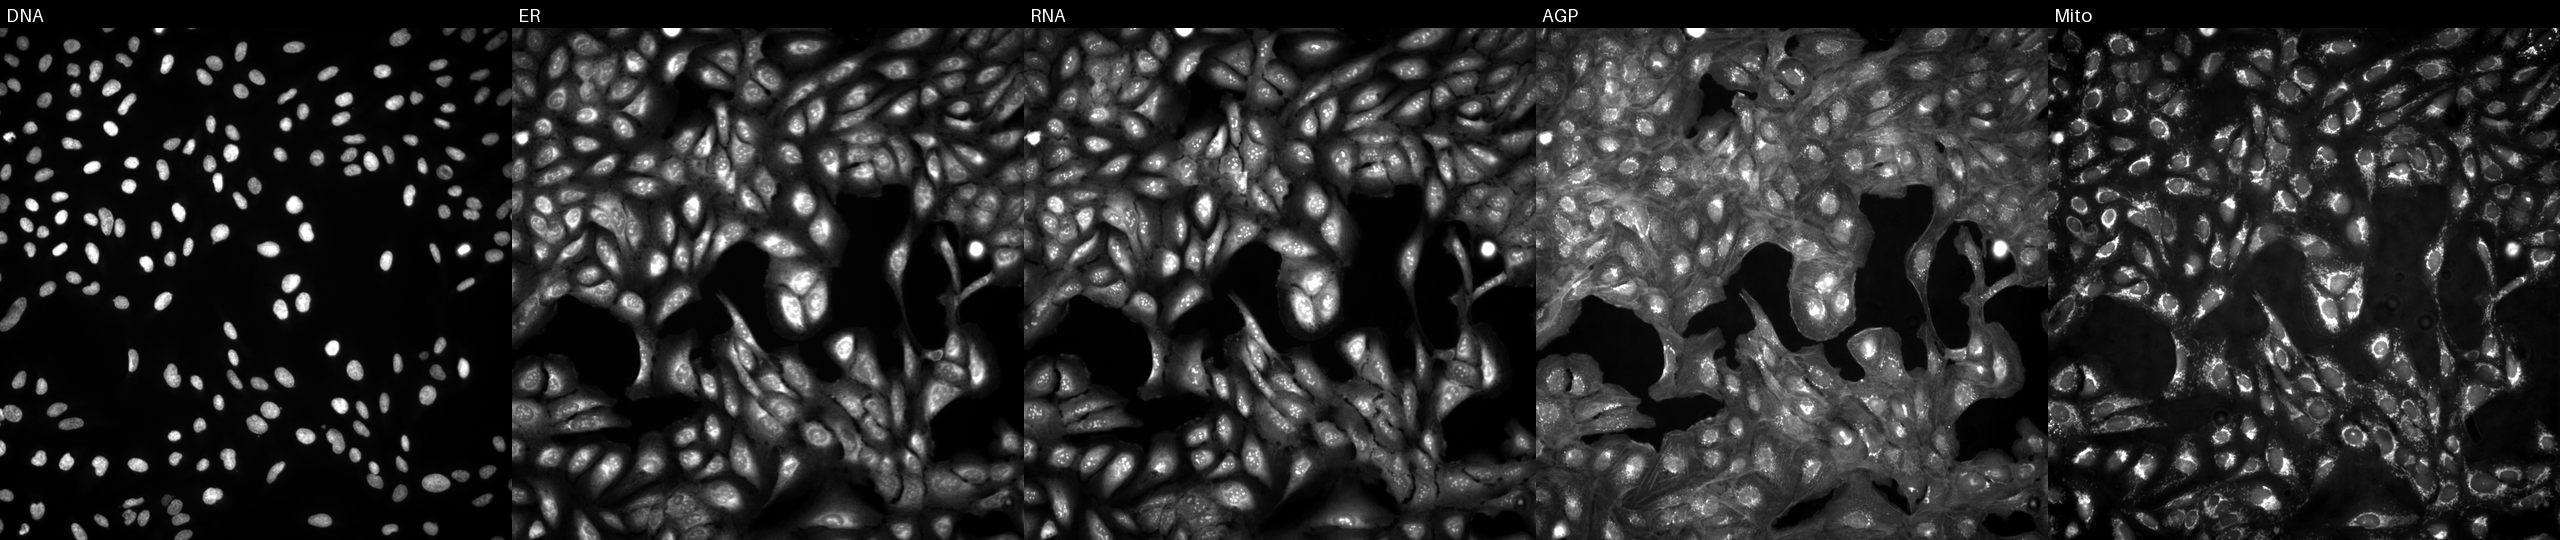
JUMP Cell Painting — ORF plate. U2OS cells in an empty control well (no perturbation) (JUMP id JCP2022_999999). The five panels, left to right, show DNA, ER, RNA, AGP, and Mito.